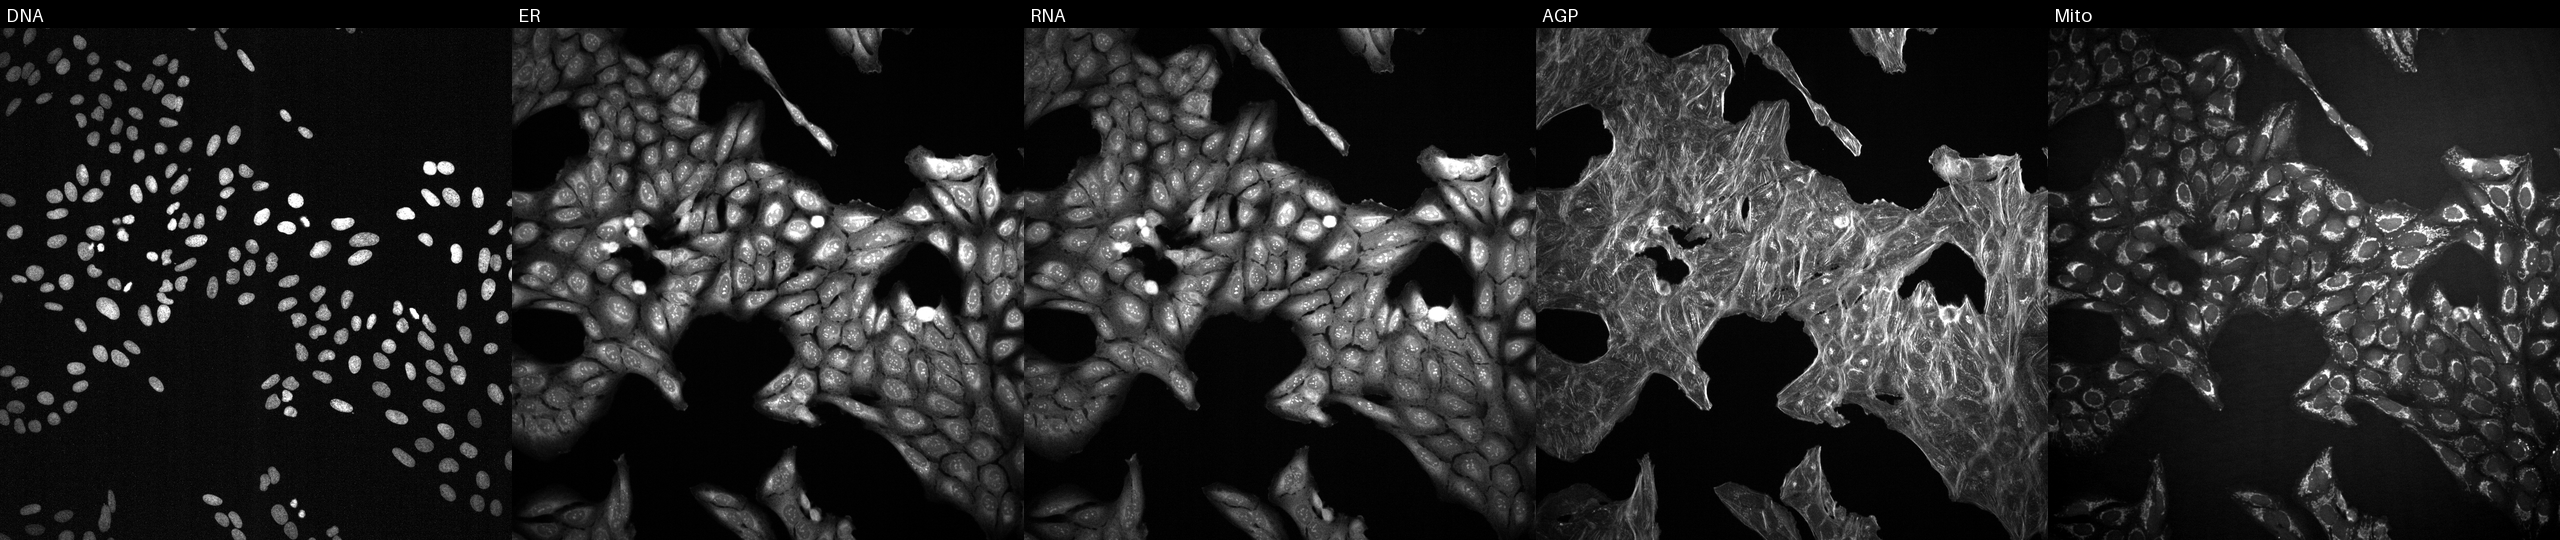
Channels (left→right): DNA, ER, RNA, AGP, and Mito. U2OS osteosarcoma cells treated with a small-molecule compound (InChIKey JHSXDAWGLCZYSM-UHFFFAOYSA-N) [SMILES: Cc1cc(Cl)ccc1OCCCC(O)=NO] (JUMP id JCP2022_039863). Cell Painting assay, JUMP-CP dataset.